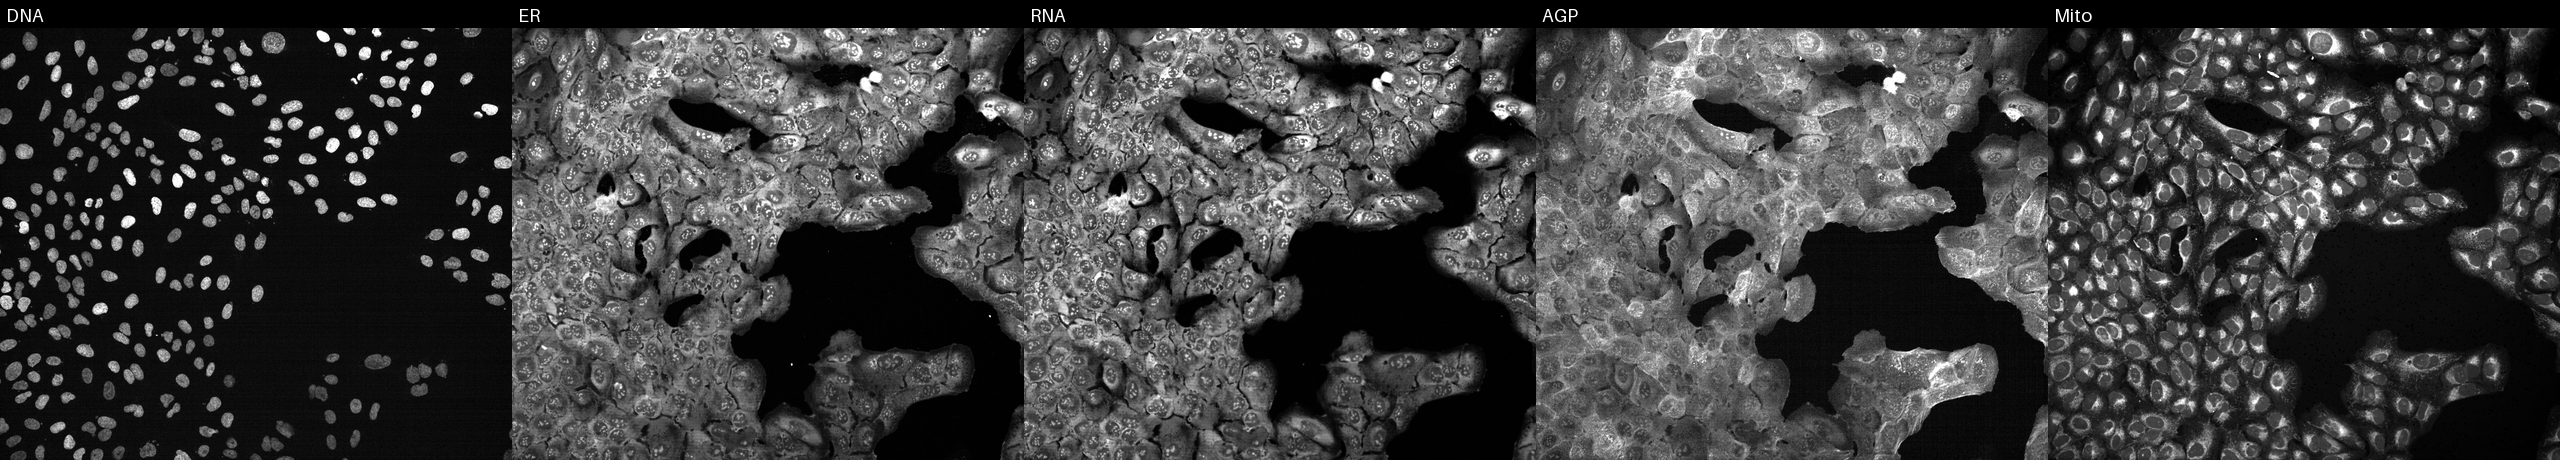
U2OS cells, Cell Painting assay, CRISPR-edited to disrupt GPX2 (JUMP id JCP2022_802883). Panels show, left to right, DNA, ER, RNA, AGP, and Mito. Each panel is percentile-stretched 16-bit fluorescence.